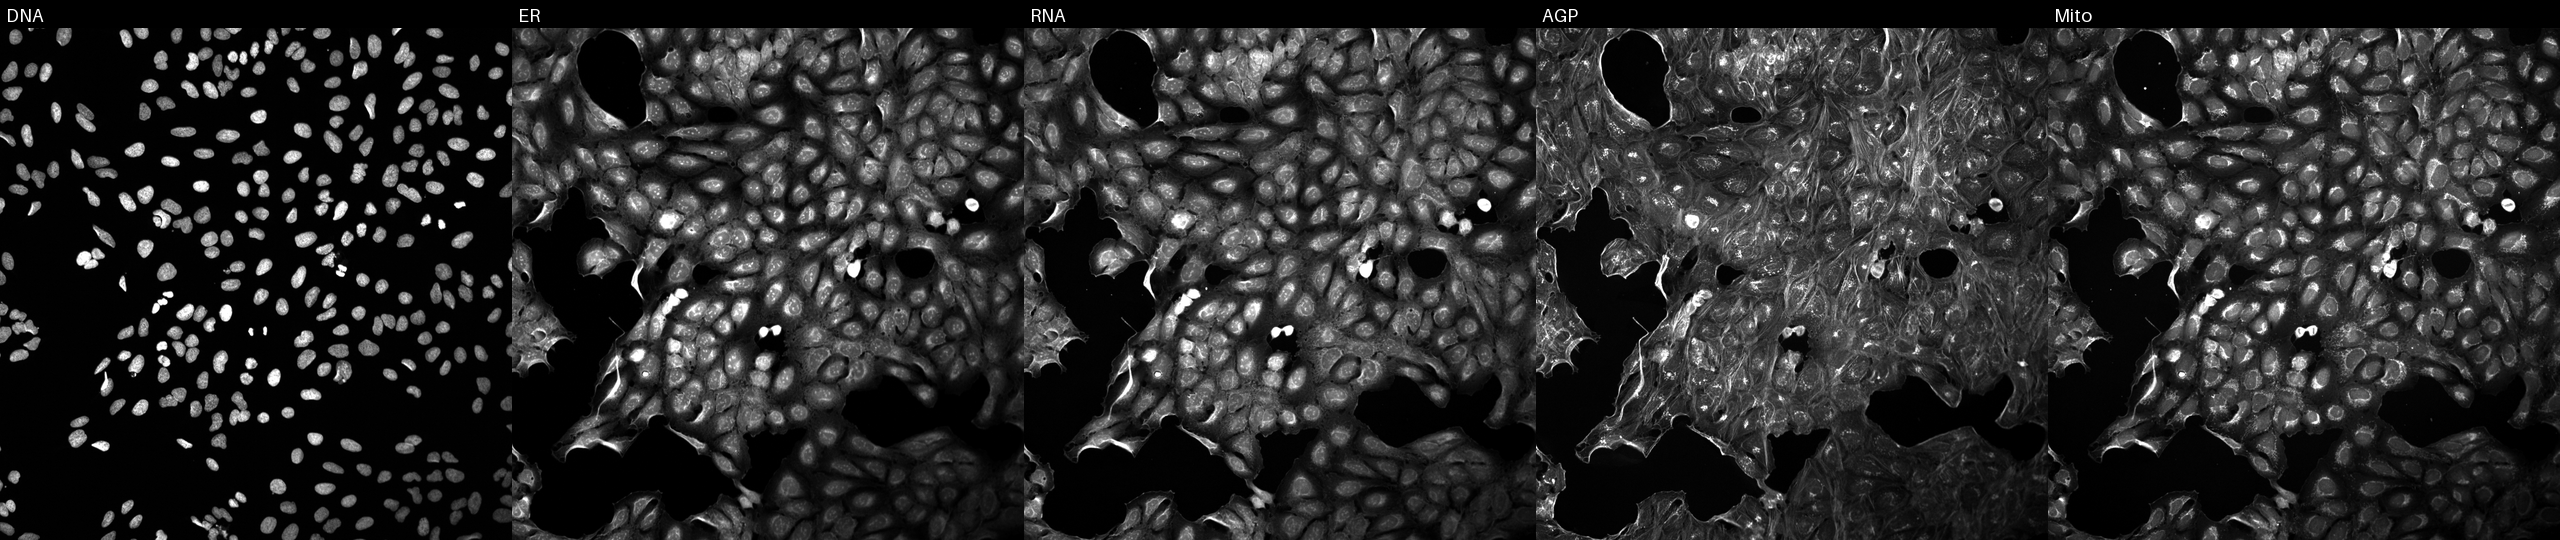
JUMP Cell Painting — COMPOUND plate. U2OS cells exposed to a small-molecule compound (InChIKey CCMMJEULFLSASW-UHFFFAOYSA-N) [SMILES: CCN(CC(=O)Nc1c(F)cccc1F)C(O)c1cc(O)n(-c2ccccc2OC)c1]. Panels show, left to right, DNA (nuclei); ER (endoplasmic reticulum); RNA (nucleoli and cytoplasmic RNA); AGP (actin cytoskeleton, Golgi, and plasma membrane); Mito (mitochondria).